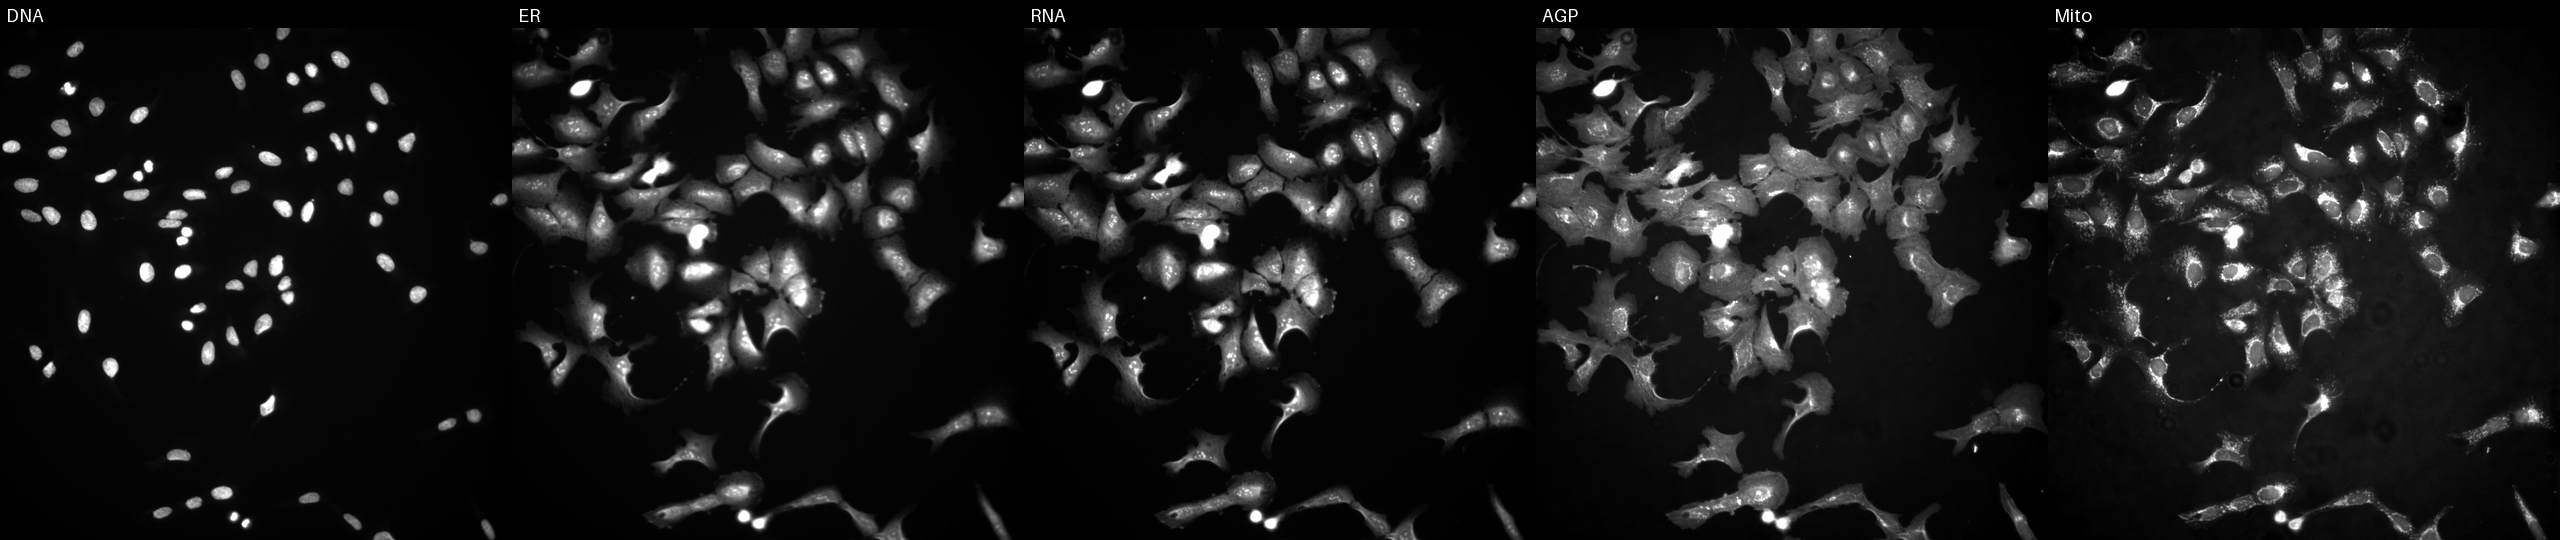
This image strip shows the five Cell Painting channels for a single field of U2OS cells with ZNF554 overexpressed (ORF) (JUMP id JCP2022_908784). From left to right: DNA (nuclei); ER (endoplasmic reticulum); RNA (nucleoli and cytoplasmic RNA); AGP (actin cytoskeleton, Golgi, and plasma membrane); Mito (mitochondria). Source 4, plate BR00117035, well O16.